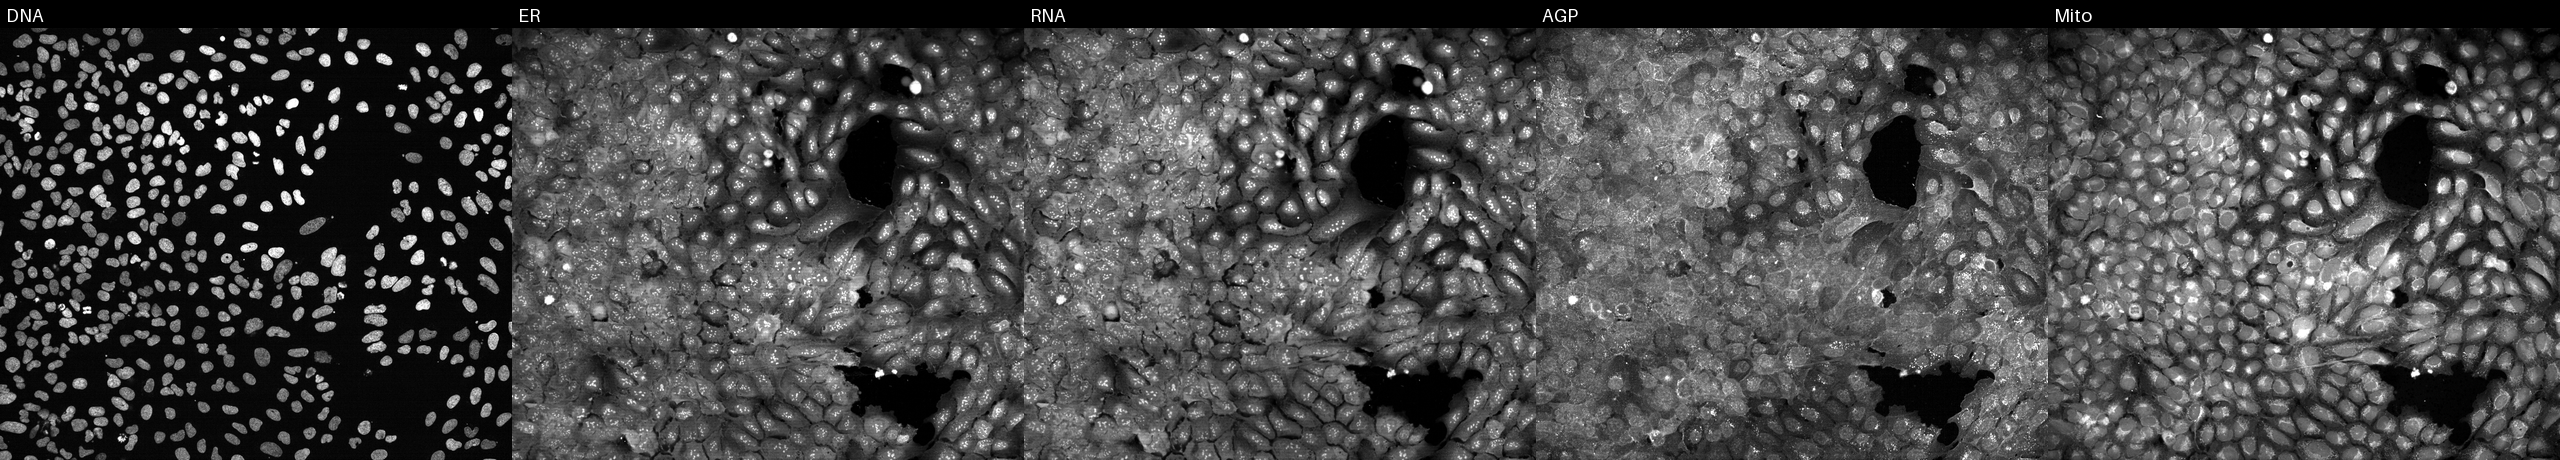
The five panels, left to right, show DNA (nuclei); ER (endoplasmic reticulum); RNA (nucleoli and cytoplasmic RNA); AGP (actin cytoskeleton, Golgi, and plasma membrane); Mito (mitochondria). U2OS osteosarcoma cells CRISPR-edited to disrupt MTRF1 (JUMP id JCP2022_804330). Cell Painting assay, JUMP-CP dataset.